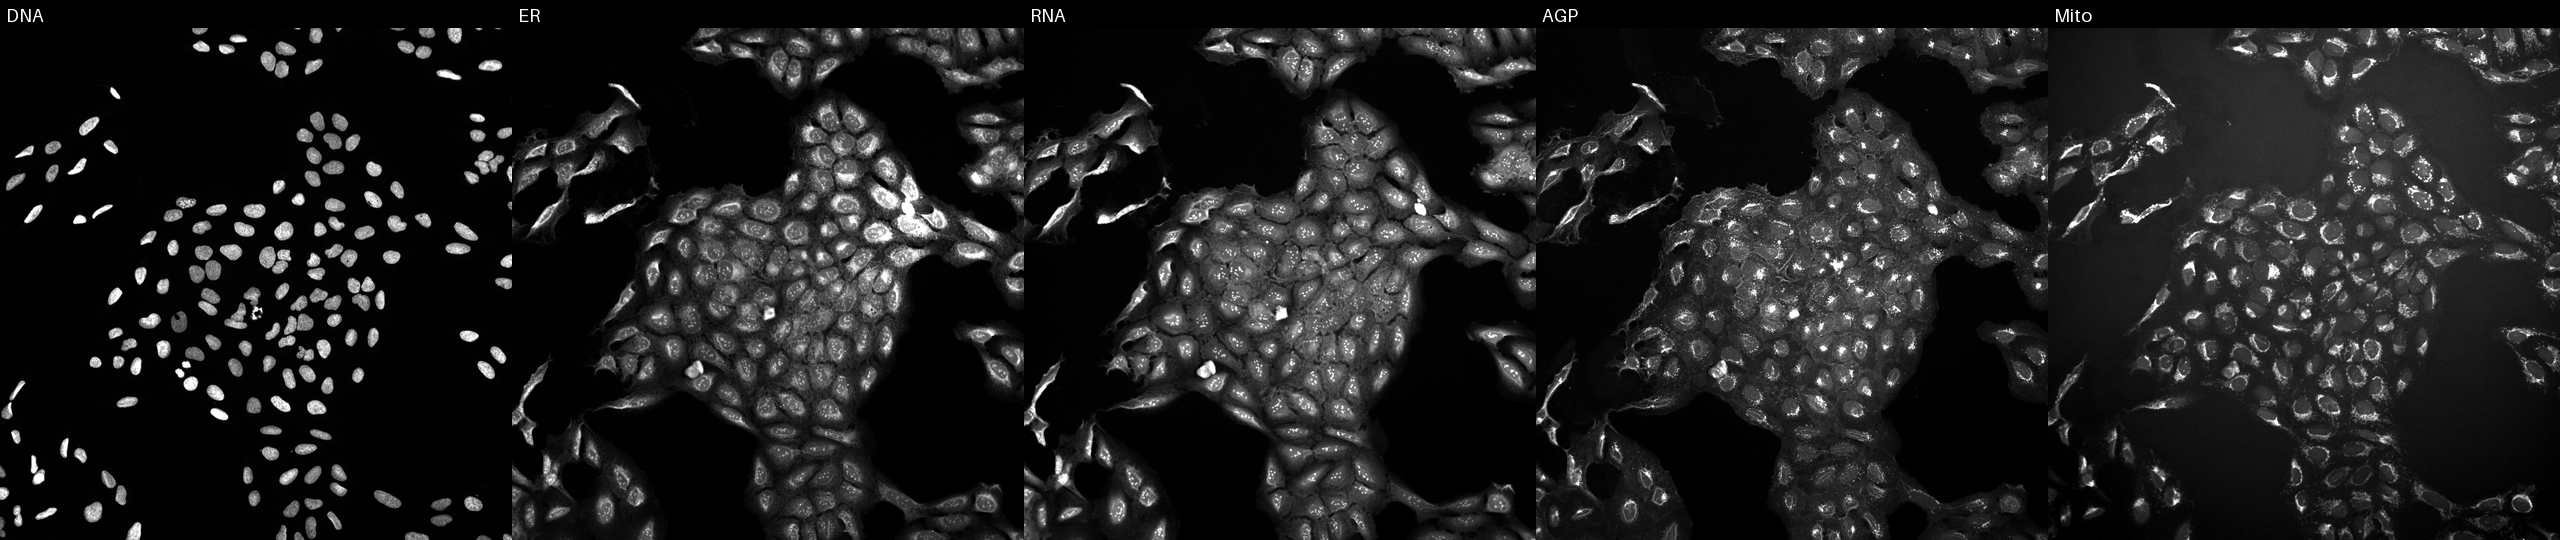
U2OS cells, Cell Painting assay, exposed to the positive-control compound aloxistatin (JUMP id JCP2022_085227). The five panels, left to right, show DNA (nuclei); ER (endoplasmic reticulum); RNA (nucleoli and cytoplasmic RNA); AGP (actin cytoskeleton, Golgi, and plasma membrane); Mito (mitochondria). Each panel is percentile-stretched 16-bit fluorescence. Source 10, plate Dest210803-153958, well F06.